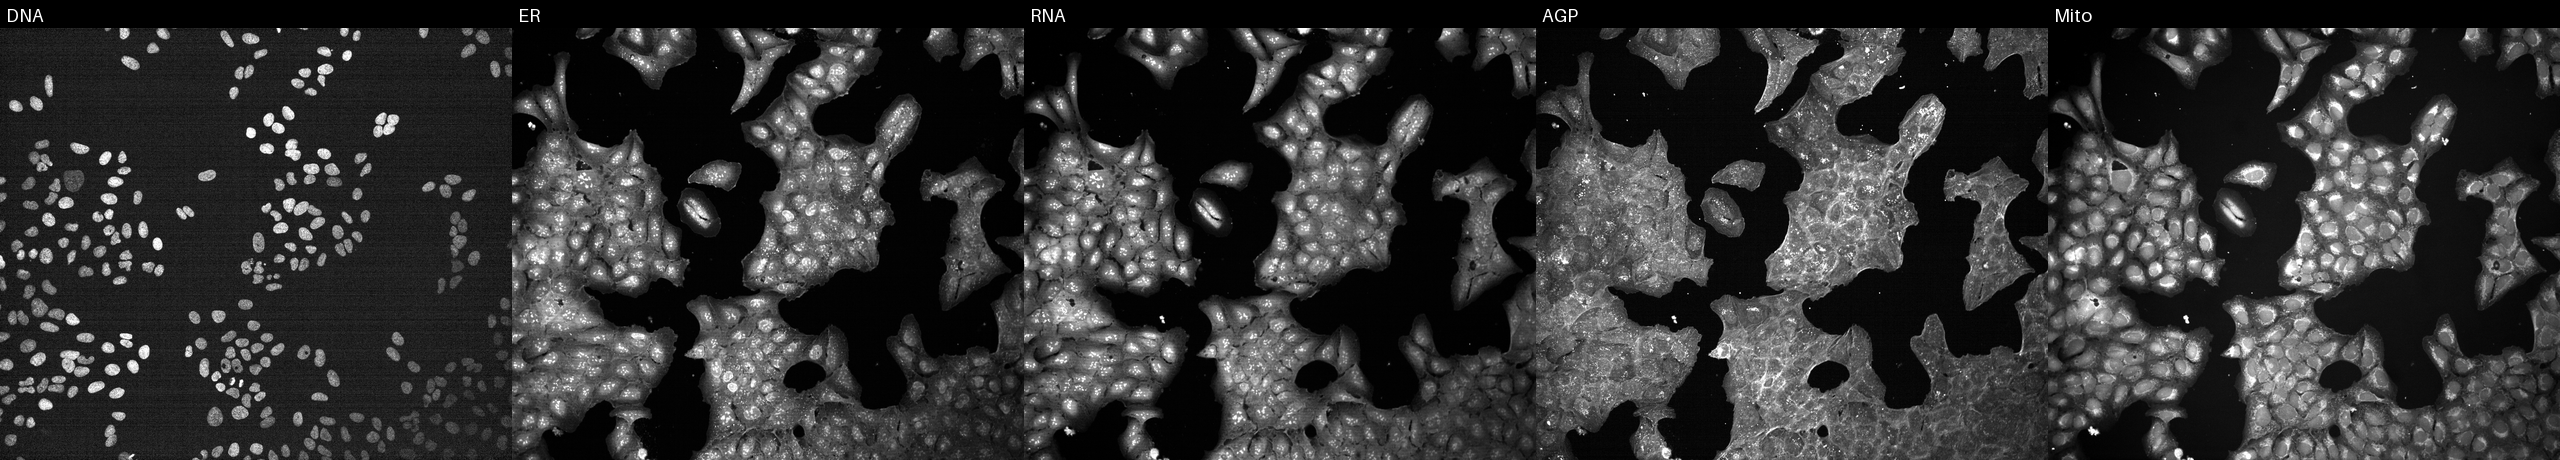
High-content fluorescence microscopy (Cell Painting). Cell line: U2OS. Perturbation: exposed to a small-molecule compound (InChIKey IKENVDNFQMCRTR-UHFFFAOYSA-N). The five panels, left to right, show DNA (nuclei); ER (endoplasmic reticulum); RNA (nucleoli and cytoplasmic RNA); AGP (actin cytoskeleton, Golgi, and plasma membrane); Mito (mitochondria). Source 7, plate CP1-SC1-25, well N17.